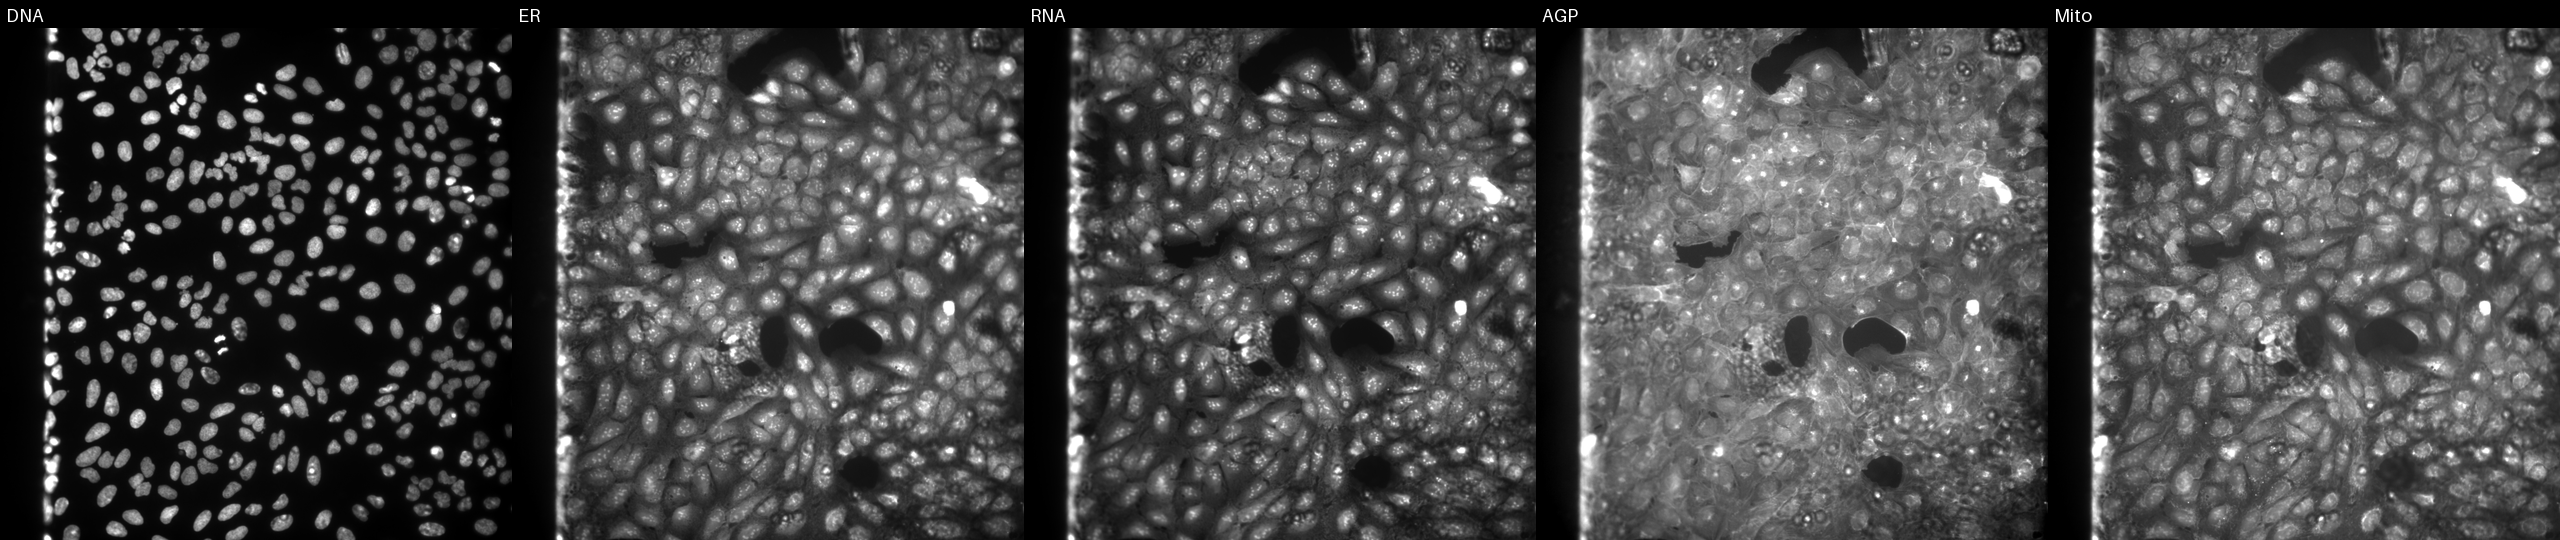
This image strip shows the five Cell Painting channels for a single field of U2OS cells exposed to a small-molecule compound (InChIKey CJIXBWWWARSVTD-UHFFFAOYSA-N) (JUMP id JCP2022_011499). Channels (left→right): Hoechst 33342, concanavalin A, SYTO 14, phalloidin and WGA, MitoTracker. Source 9, plate GR00003382, well A03.